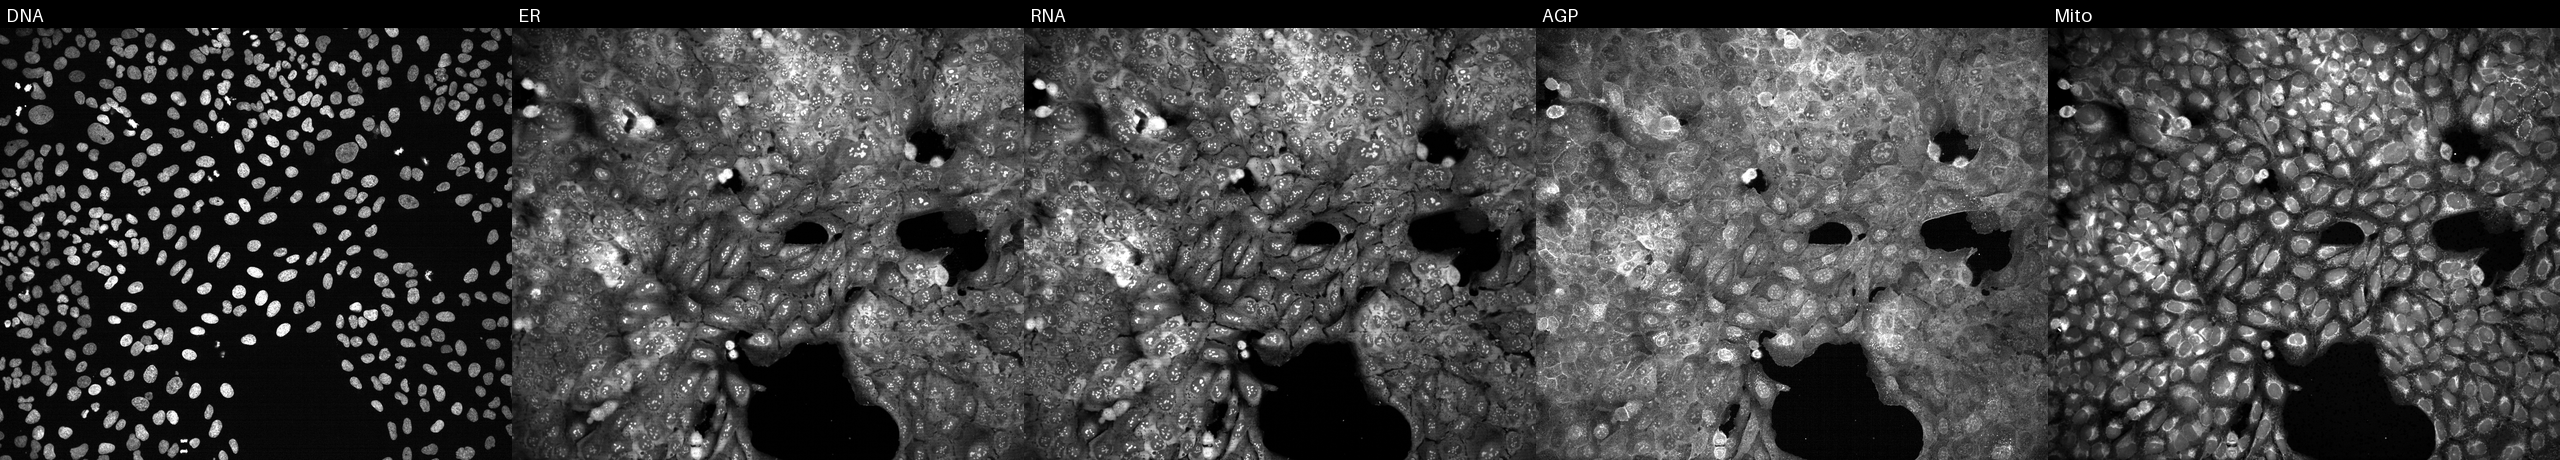
The five panels, left to right, show DNA (nuclei); ER (endoplasmic reticulum); RNA (nucleoli and cytoplasmic RNA); AGP (actin cytoskeleton, Golgi, and plasma membrane); Mito (mitochondria). U2OS osteosarcoma cells with no CRISPR guide (negative control). Cell Painting assay, JUMP-CP dataset.